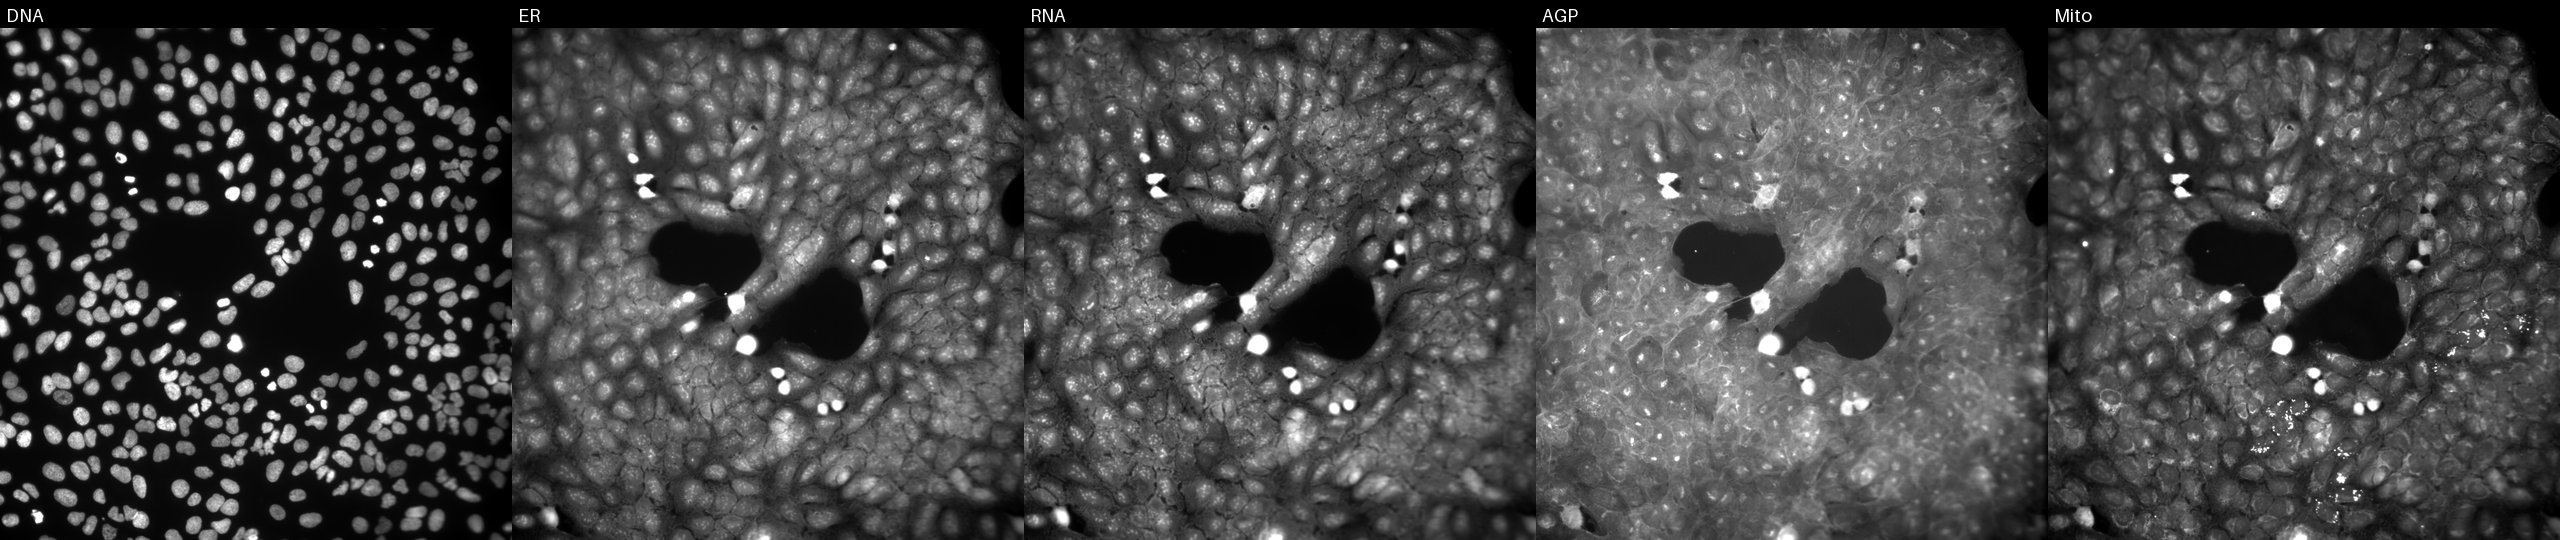
This image strip shows the five Cell Painting channels for a single field of U2OS cells treated with DMSO vehicle only (negative control) (JUMP id JCP2022_033924). The five panels, left to right, show DNA, ER, RNA, AGP, and Mito.